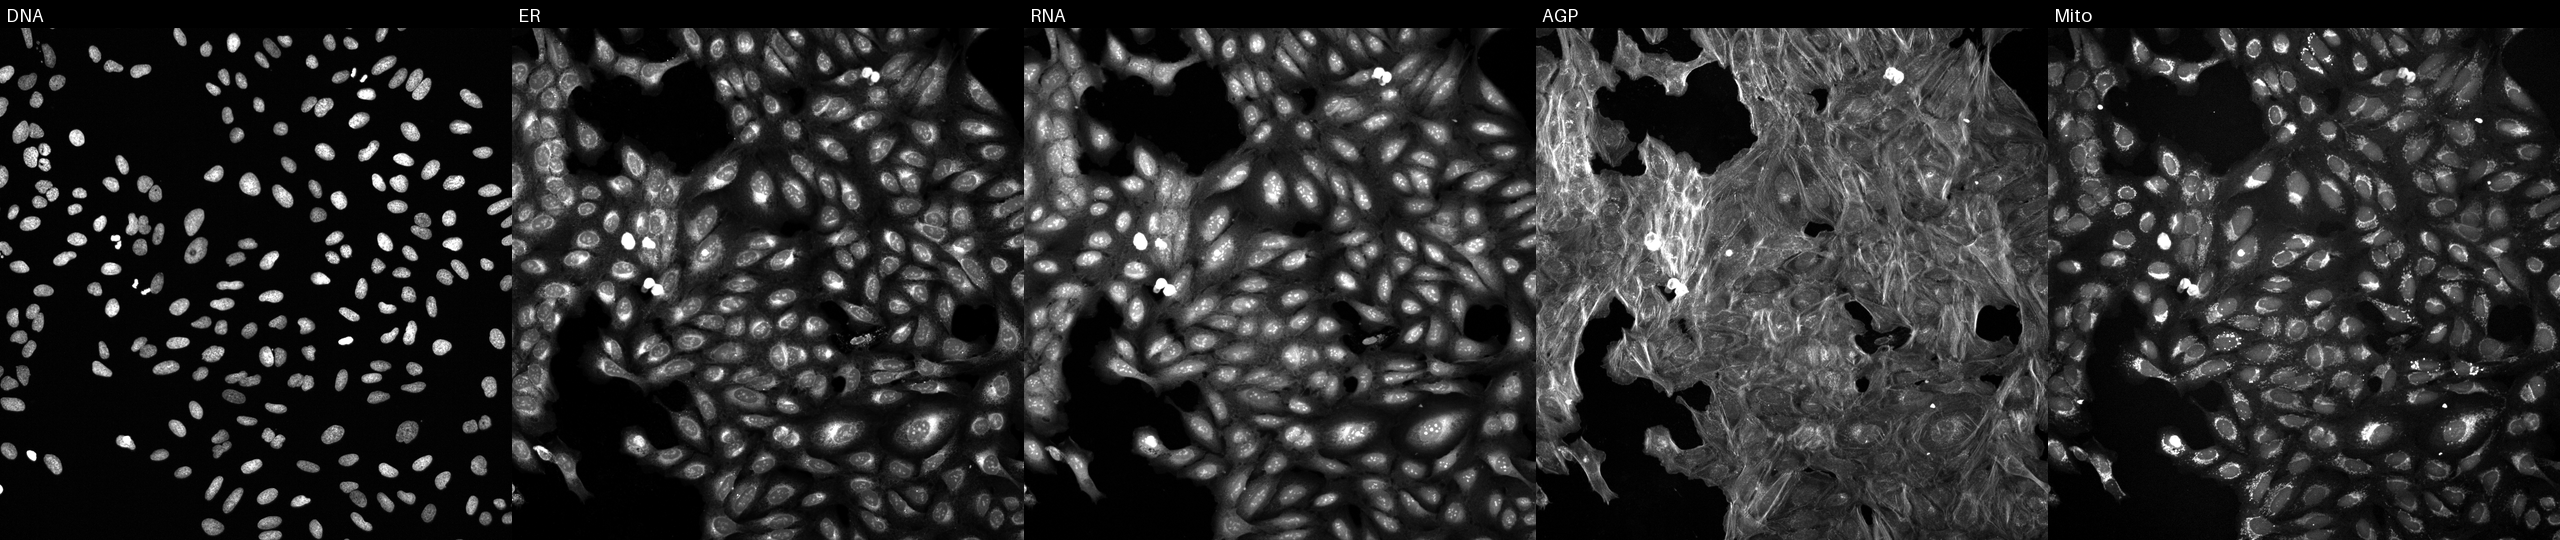
U2OS cells, Cell Painting assay, perturbed with a small-molecule compound (InChIKey OPAJXKDQADRMLN-UHFFFAOYSA-N). From left to right: DNA (nuclei); ER (endoplasmic reticulum); RNA (nucleoli and cytoplasmic RNA); AGP (actin cytoskeleton, Golgi, and plasma membrane); Mito (mitochondria). Each panel is percentile-stretched 16-bit fluorescence.